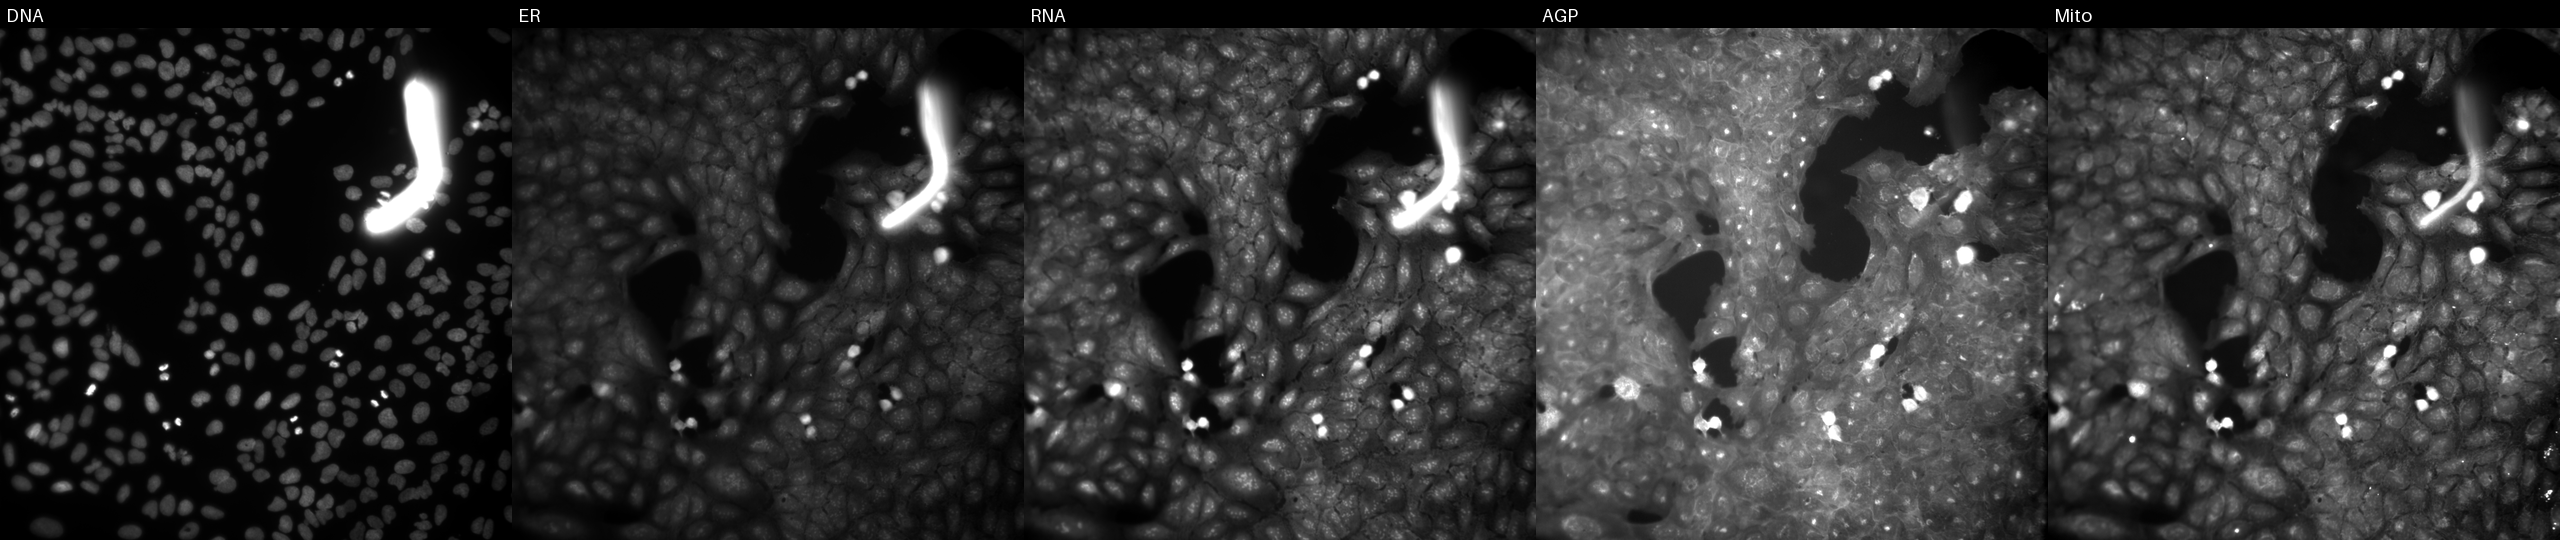
U2OS cells, Cell Painting assay, exposed to a small-molecule compound (InChIKey LDLKUNXNYVANLX-UHFFFAOYSA-N). From left to right: DNA (nuclei); ER (endoplasmic reticulum); RNA (nucleoli and cytoplasmic RNA); AGP (actin cytoskeleton, Golgi, and plasma membrane); Mito (mitochondria). Each panel is percentile-stretched 16-bit fluorescence.